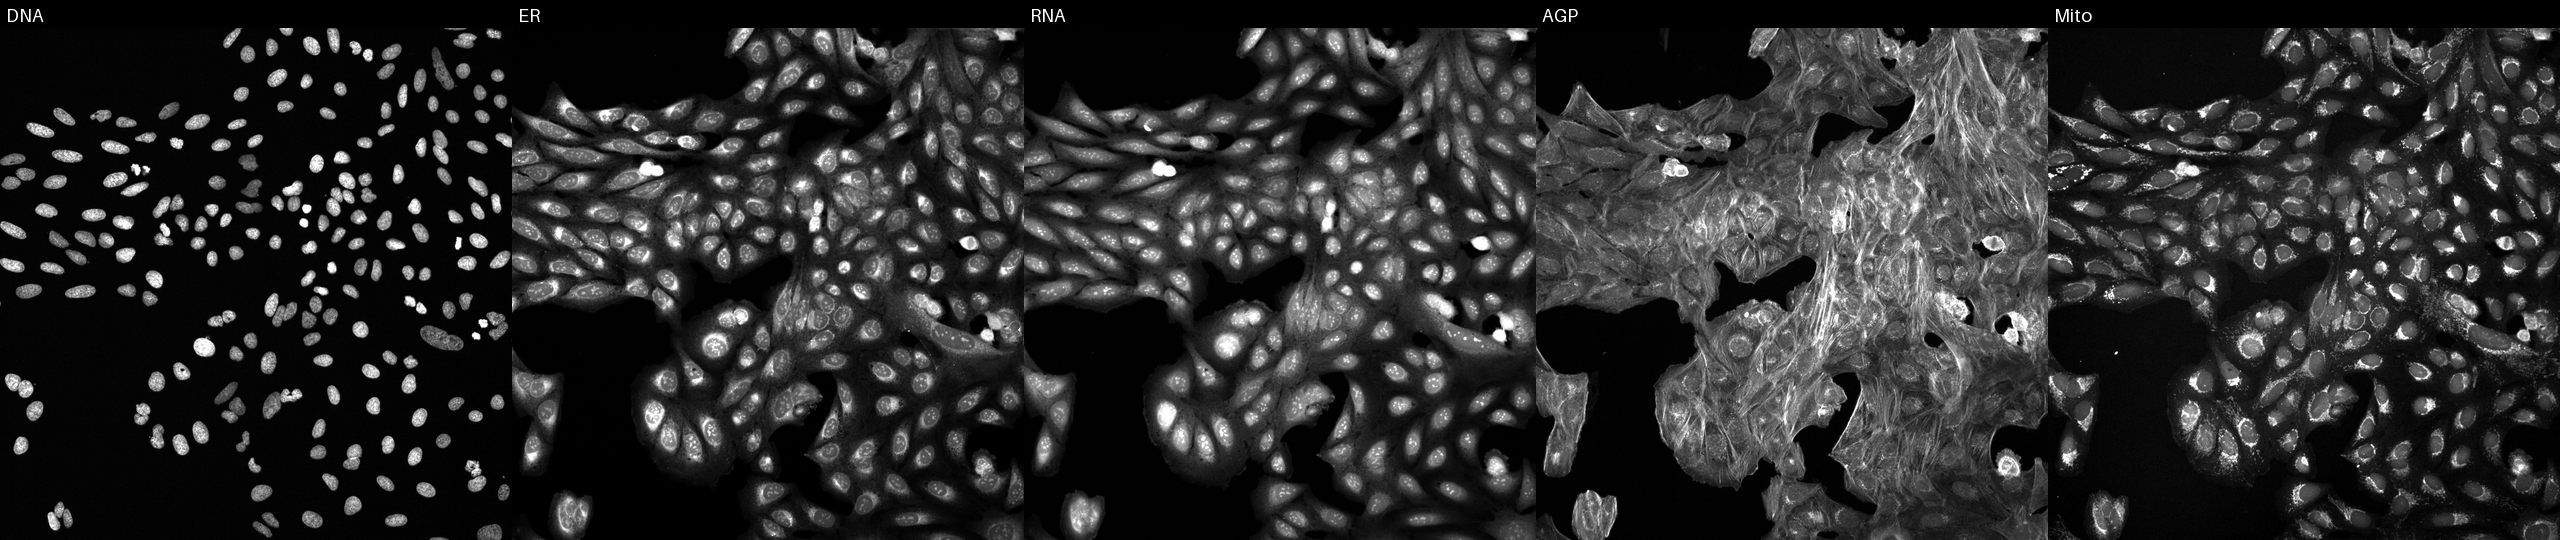
High-content fluorescence microscopy (Cell Painting). Cell line: U2OS. Perturbation: treated with a small-molecule compound (JUMP id JCP2022_111730). From left to right: Hoechst 33342, concanavalin A, SYTO 14, phalloidin and WGA, MitoTracker. Source 6, plate 110000293093, well B06.